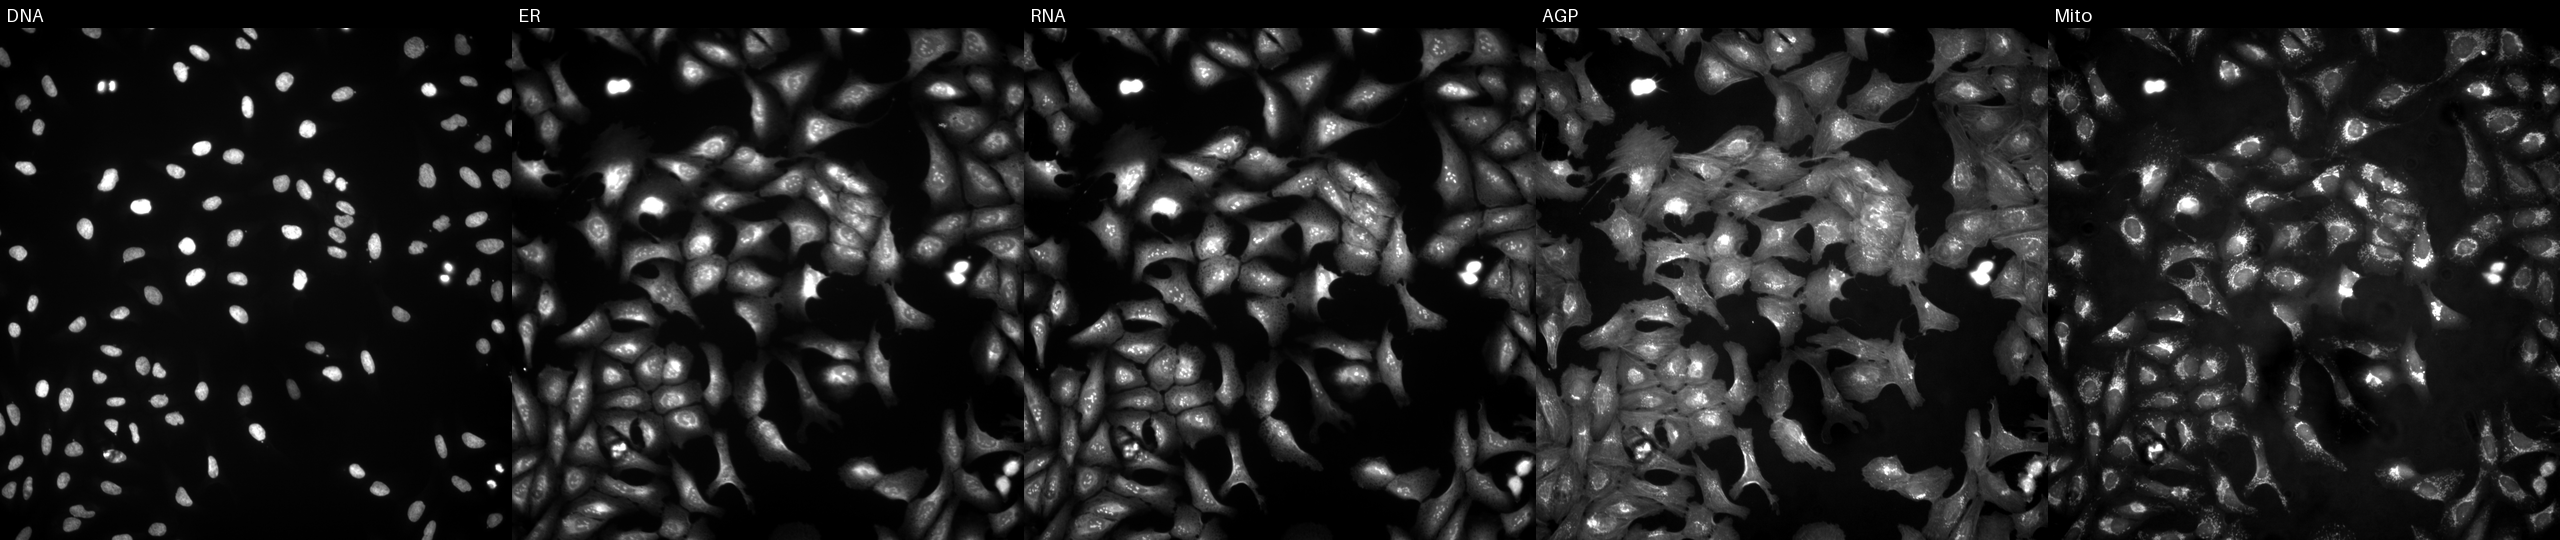
U2OS cells, Cell Painting assay, overexpressing RPS6KA3 via ORF transduction. Channels (left→right): Hoechst 33342, concanavalin A, SYTO 14, phalloidin and WGA, MitoTracker. Each panel is percentile-stretched 16-bit fluorescence.